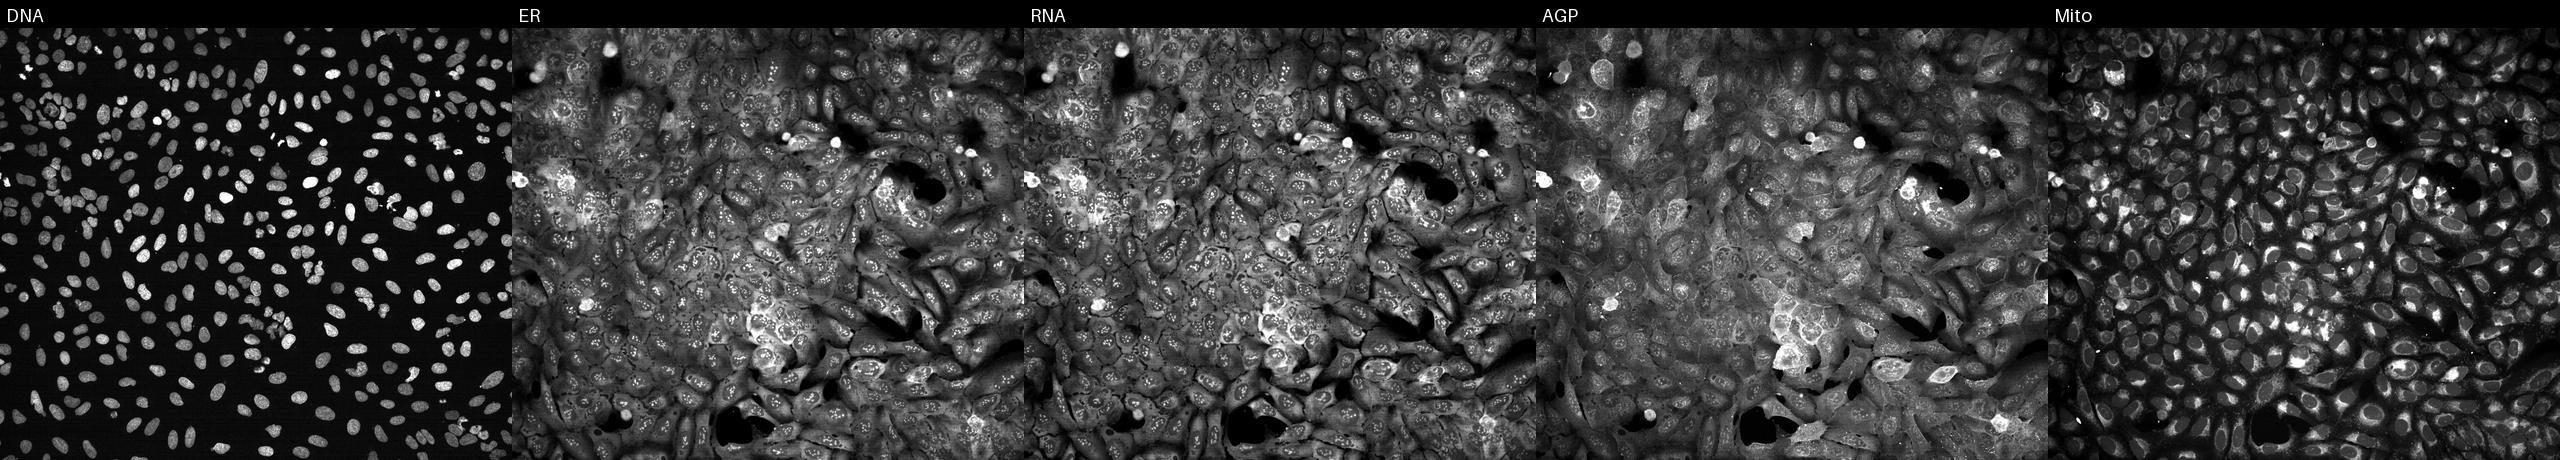
The five panels, left to right, show DNA, ER, RNA, AGP, and Mito. U2OS osteosarcoma cells following CRISPR knockout of EPT1 (JUMP id JCP2022_802156). Cell Painting assay, JUMP-CP dataset.